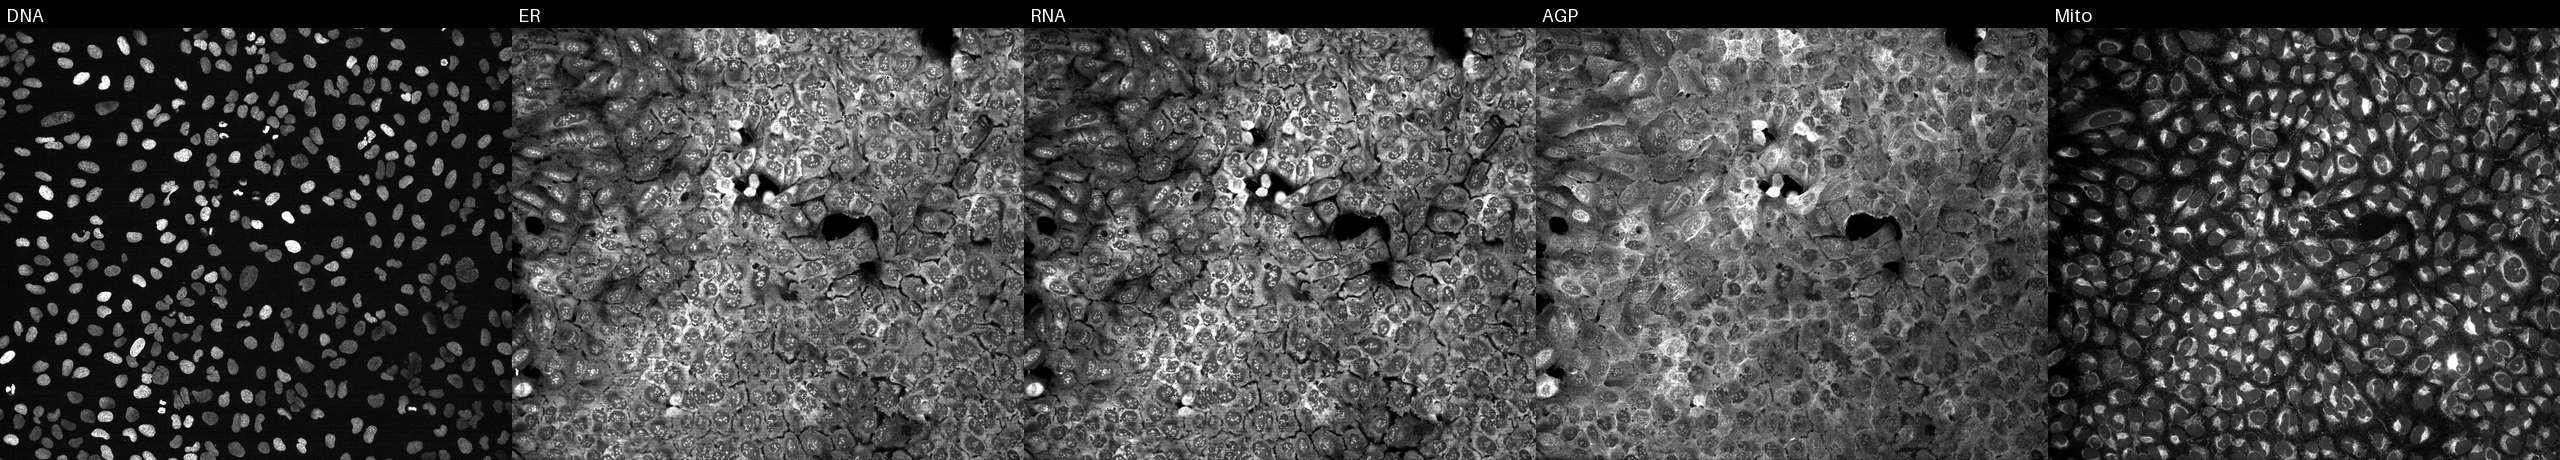
Channels (left→right): DNA (nuclei); ER (endoplasmic reticulum); RNA (nucleoli and cytoplasmic RNA); AGP (actin cytoskeleton, Golgi, and plasma membrane); Mito (mitochondria). U2OS osteosarcoma cells following CRISPR knockout of PYCR1 (JUMP id JCP2022_805725). Cell Painting assay, JUMP-CP dataset. Source 13, plate CP-CC9-R3-01, well G16.